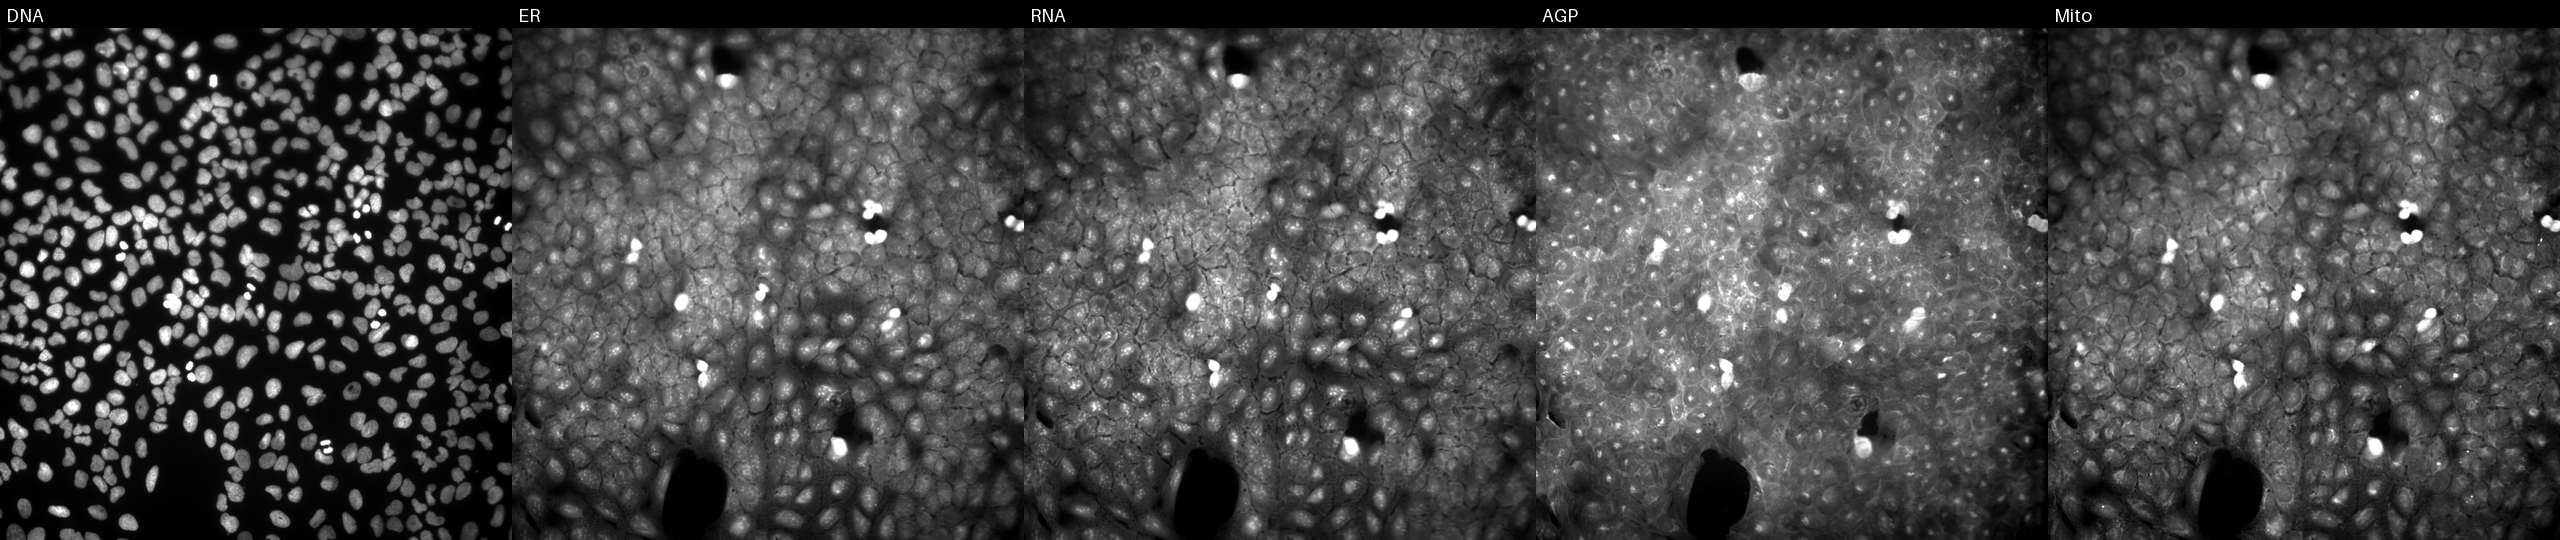
Channels (left→right): DNA, ER, RNA, AGP, and Mito. U2OS osteosarcoma cells treated with a small-molecule compound (InChIKey WWYJKRVPRQANAX-UHFFFAOYSA-N). Cell Painting assay, JUMP-CP dataset.